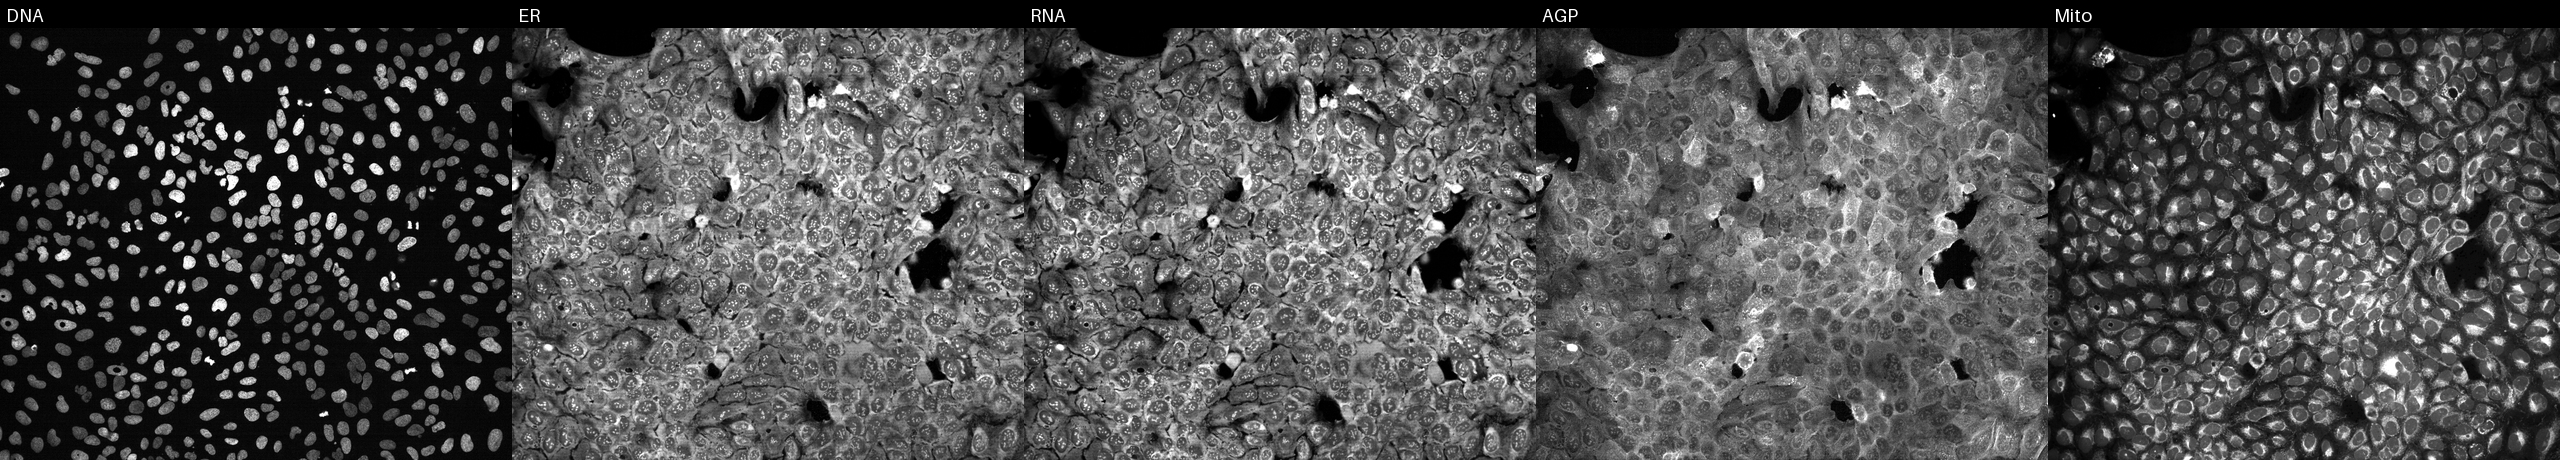
High-content fluorescence microscopy (Cell Painting). Cell line: U2OS. Perturbation: CRISPR-edited to disrupt PLPPR2. Panels show, left to right, Hoechst 33342, concanavalin A, SYTO 14, phalloidin and WGA, MitoTracker.